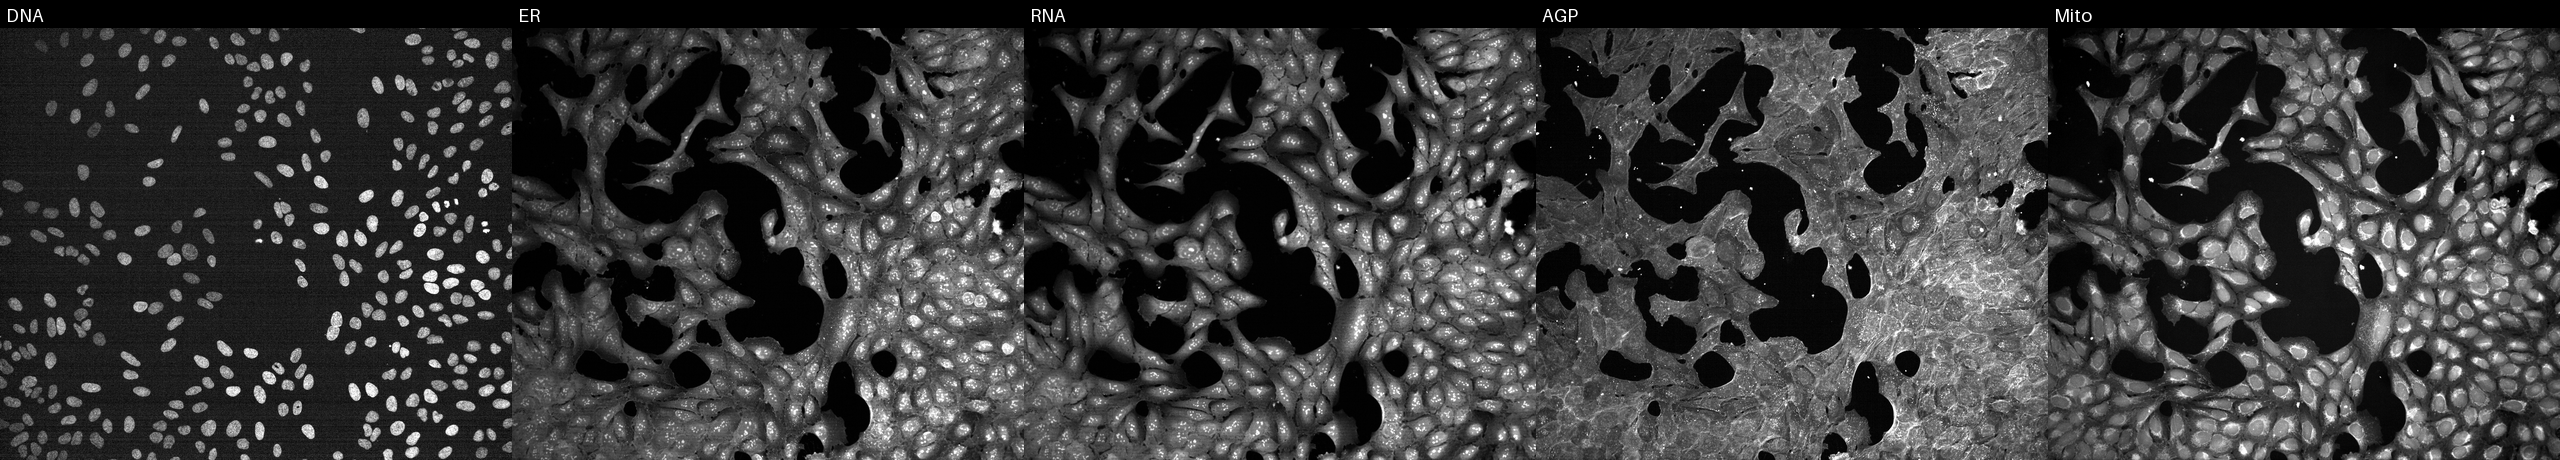
From left to right: DNA (nuclei); ER (endoplasmic reticulum); RNA (nucleoli and cytoplasmic RNA); AGP (actin cytoskeleton, Golgi, and plasma membrane); Mito (mitochondria). U2OS osteosarcoma cells exposed to a small-molecule compound. Cell Painting assay, JUMP-CP dataset.